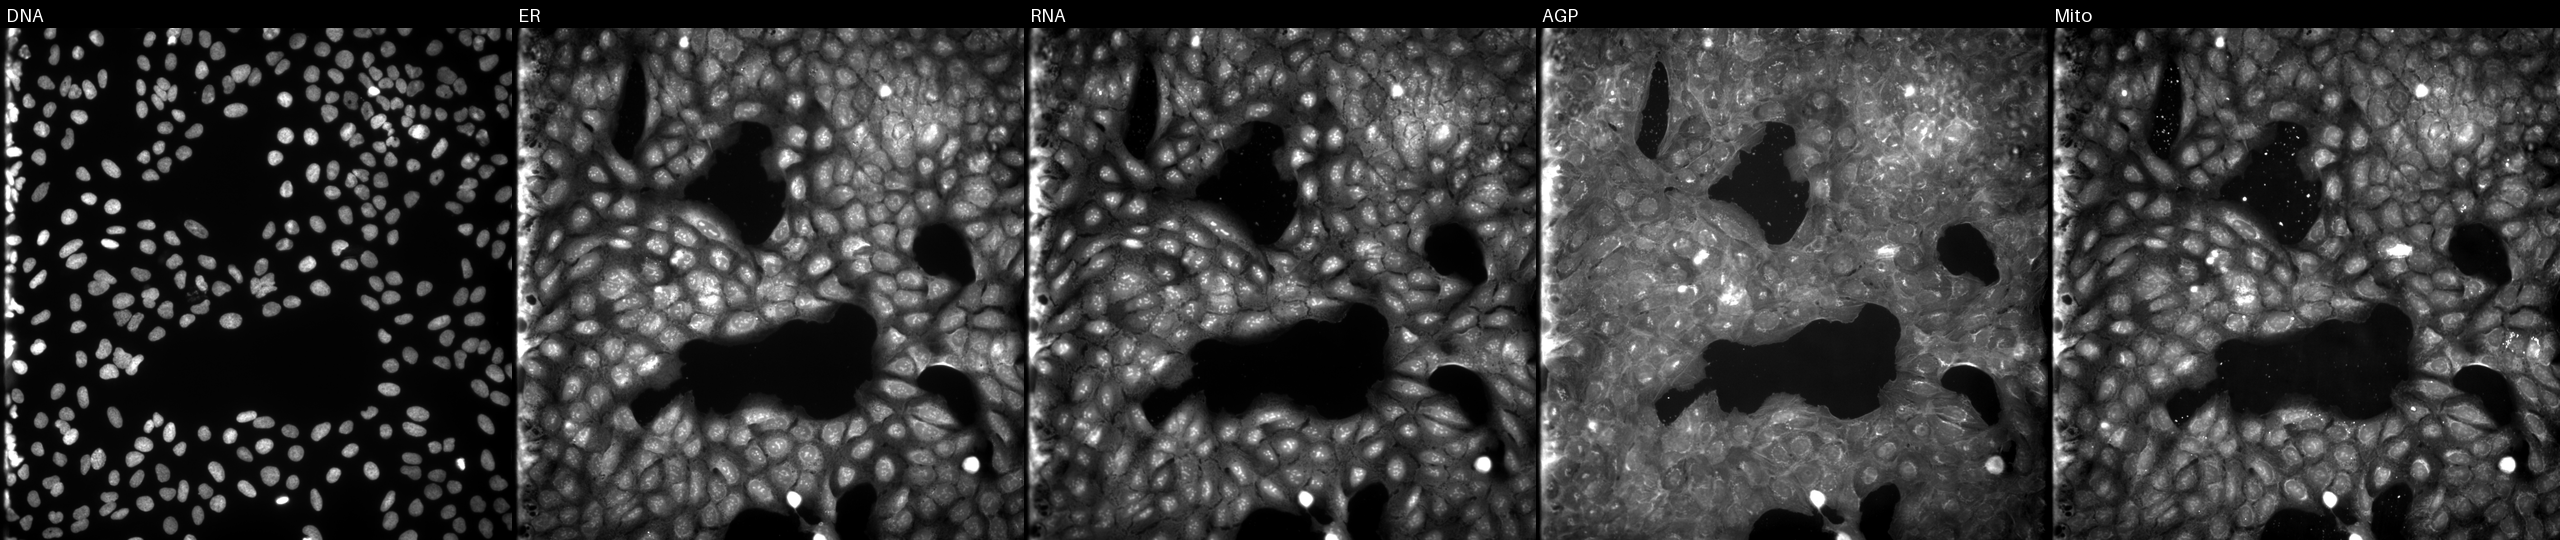
JUMP Cell Painting — COMPOUND plate. U2OS cells treated with a small-molecule compound (InChIKey STLKJGMYLDZFOT-UHFFFAOYSA-N) [SMILES: COc1ccccc1N(CC(=O)Nc1ccc(S(=O)(=O)N2CCCCC2)cc1)S(C)(=O)=O]. The five panels, left to right, show Hoechst 33342, concanavalin A, SYTO 14, phalloidin and WGA, MitoTracker.